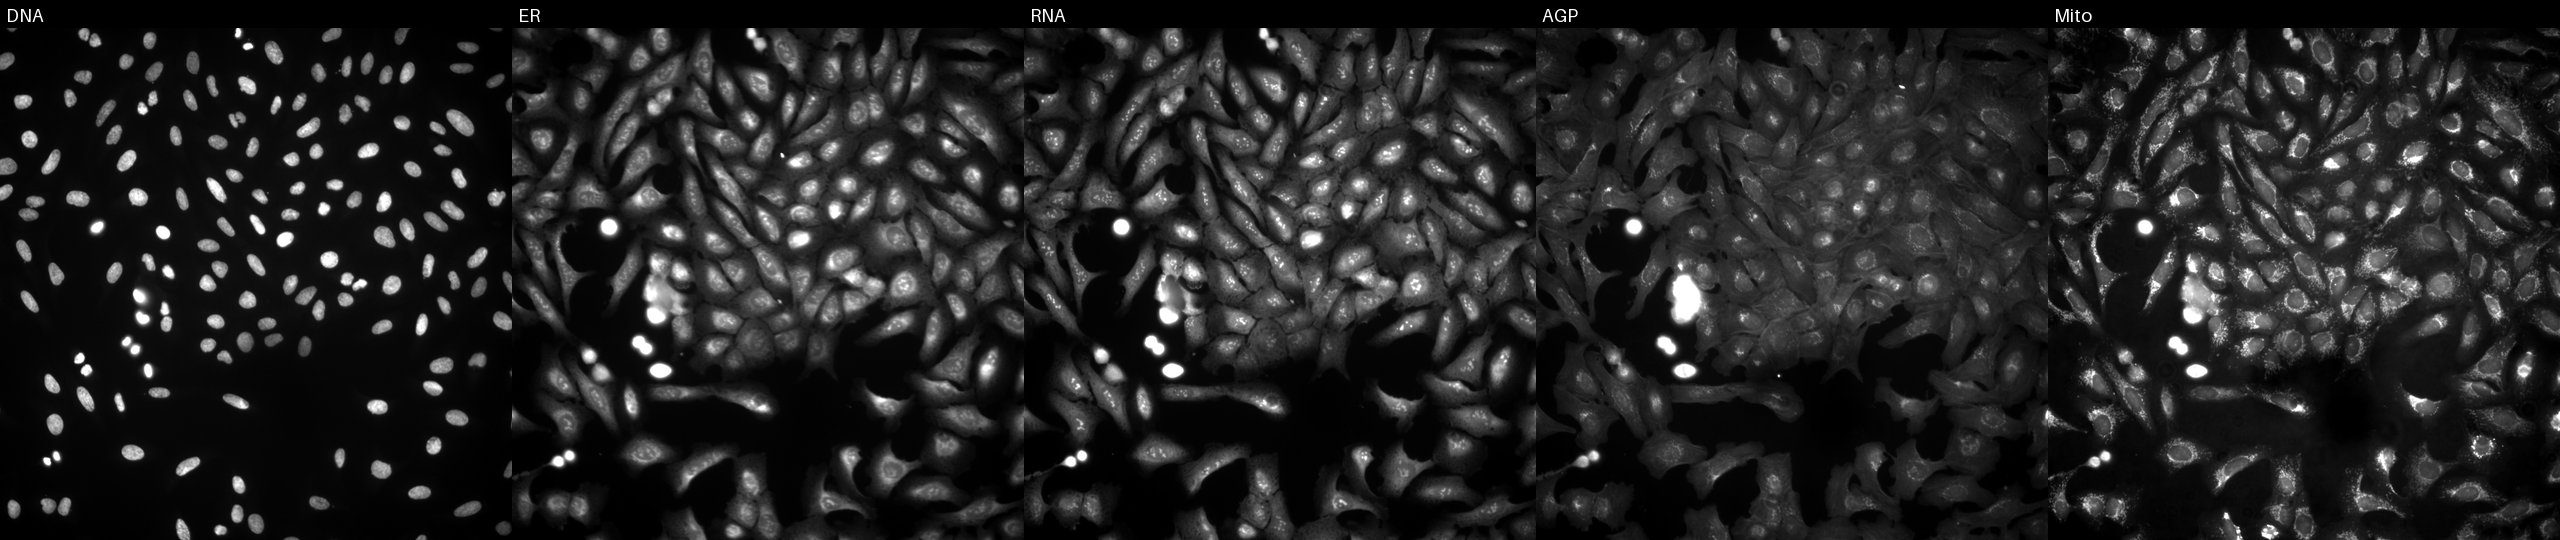
U2OS cells, Cell Painting assay, overexpressing FBXW5 via ORF transduction (JUMP id JCP2022_911226). From left to right: DNA, ER, RNA, AGP, and Mito. Each panel is percentile-stretched 16-bit fluorescence. Source 4, plate BR00124790, well A07.